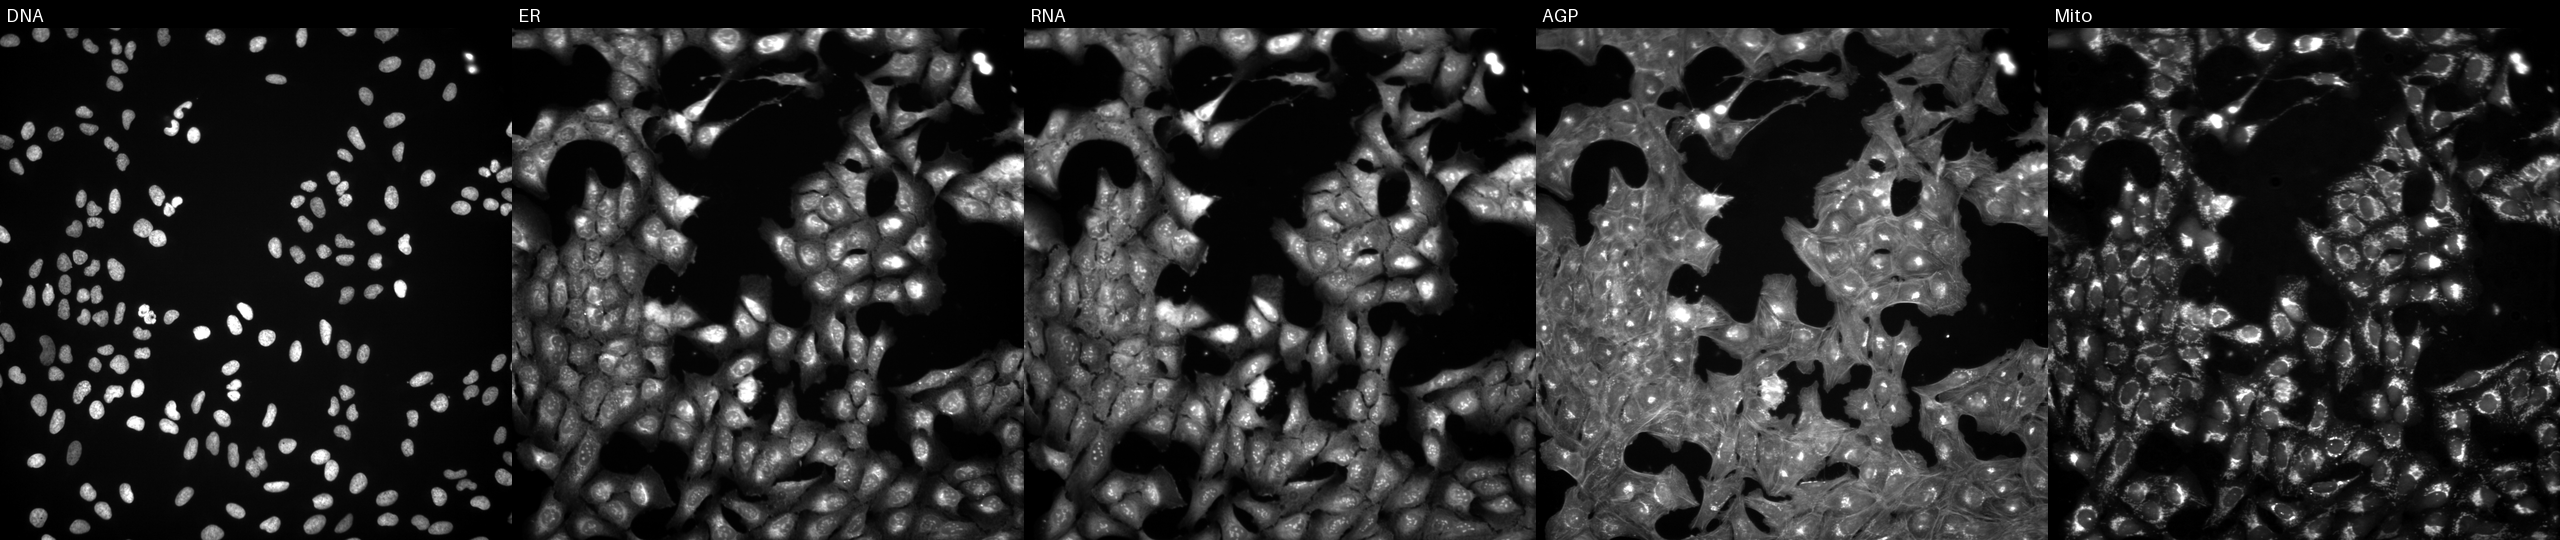
Five-channel Cell Painting image of U2OS cells untreated (empty-well control) (JUMP id JCP2022_999999). From left to right: DNA (nuclei); ER (endoplasmic reticulum); RNA (nucleoli and cytoplasmic RNA); AGP (actin cytoskeleton, Golgi, and plasma membrane); Mito (mitochondria).